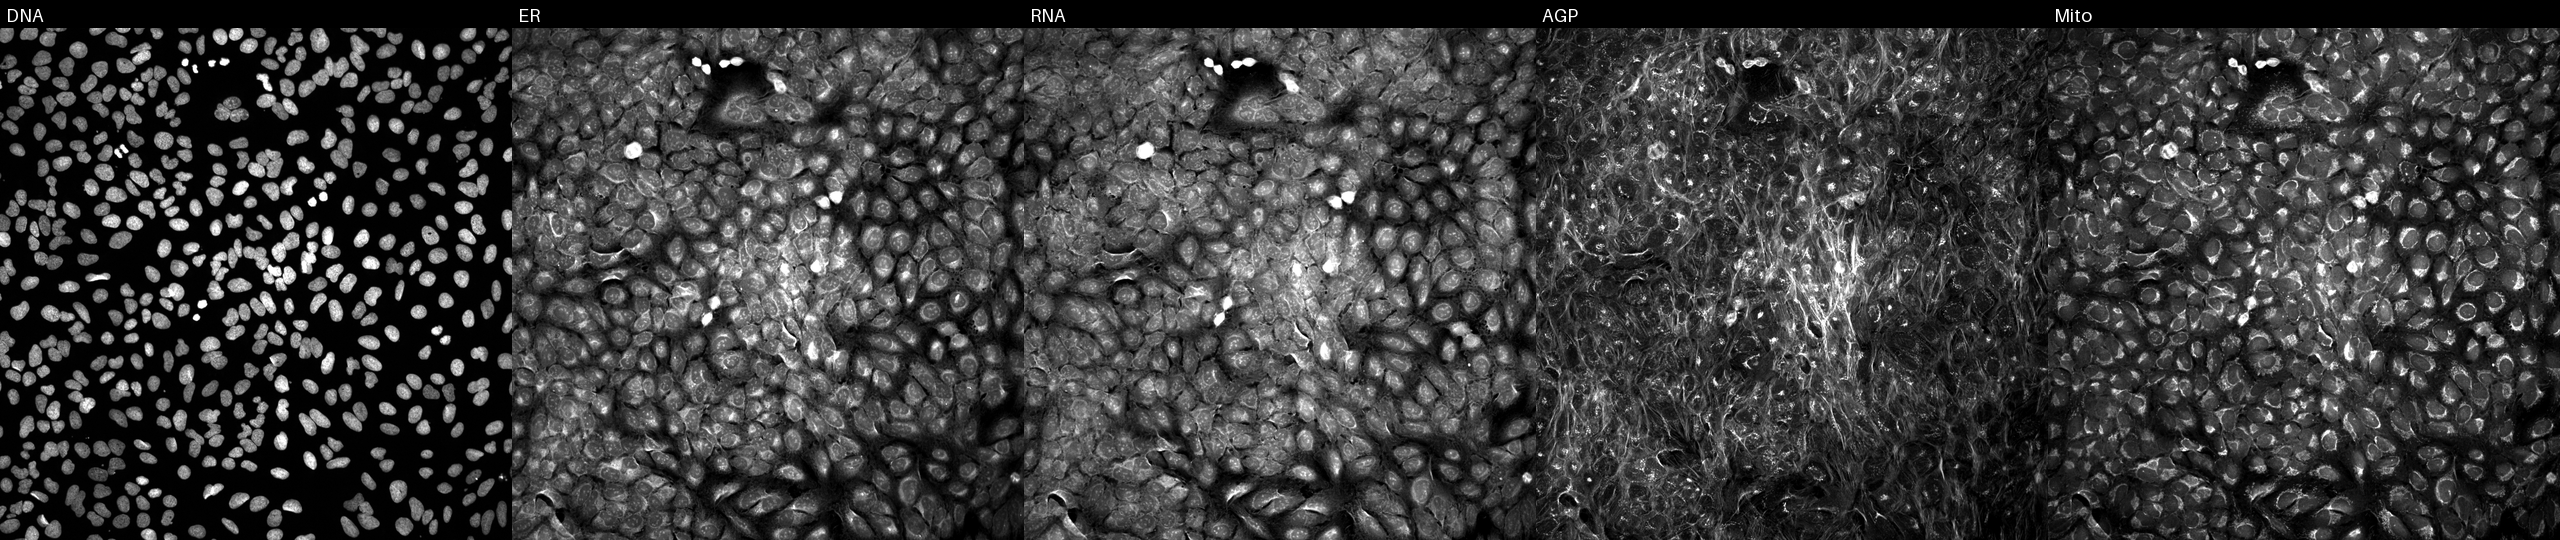
U2OS cells, Cell Painting assay, perturbed with a small-molecule compound (InChIKey JZFPYUNJRRFVQU-UHFFFAOYSA-N) (JUMP id JCP2022_043099). The five panels, left to right, show Hoechst 33342, concanavalin A, SYTO 14, phalloidin and WGA, MitoTracker. Each panel is percentile-stretched 16-bit fluorescence. Source 5, plate ACPJUM012, well P22.